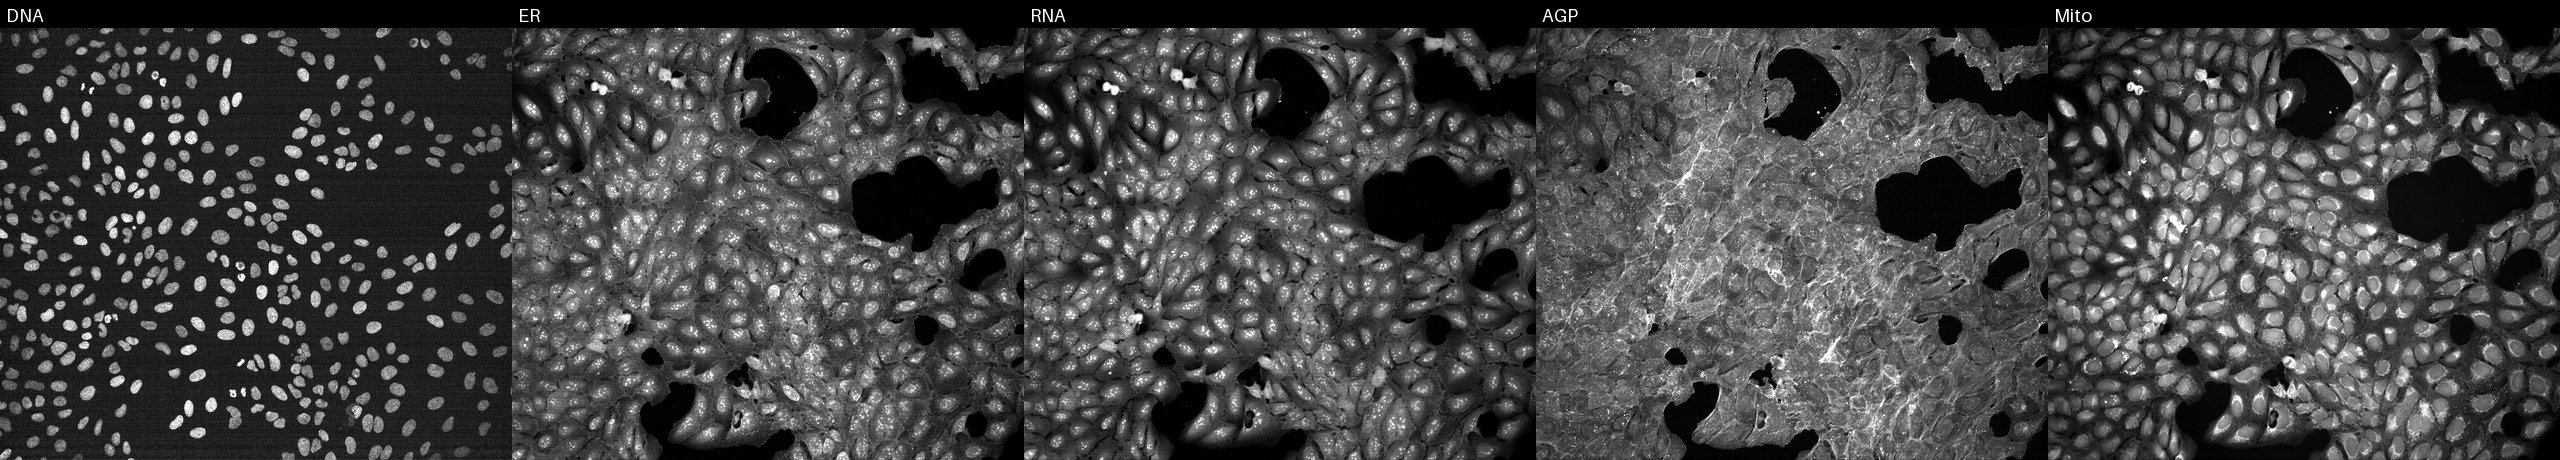
The five panels, left to right, show Hoechst 33342, concanavalin A, SYTO 14, phalloidin and WGA, MitoTracker. U2OS osteosarcoma cells treated with a small-molecule compound (InChIKey RRGUKTPIGVIEKM-UHFFFAOYSA-N). Cell Painting assay, JUMP-CP dataset. Source 7, plate CP1-SC1-25, well E24.